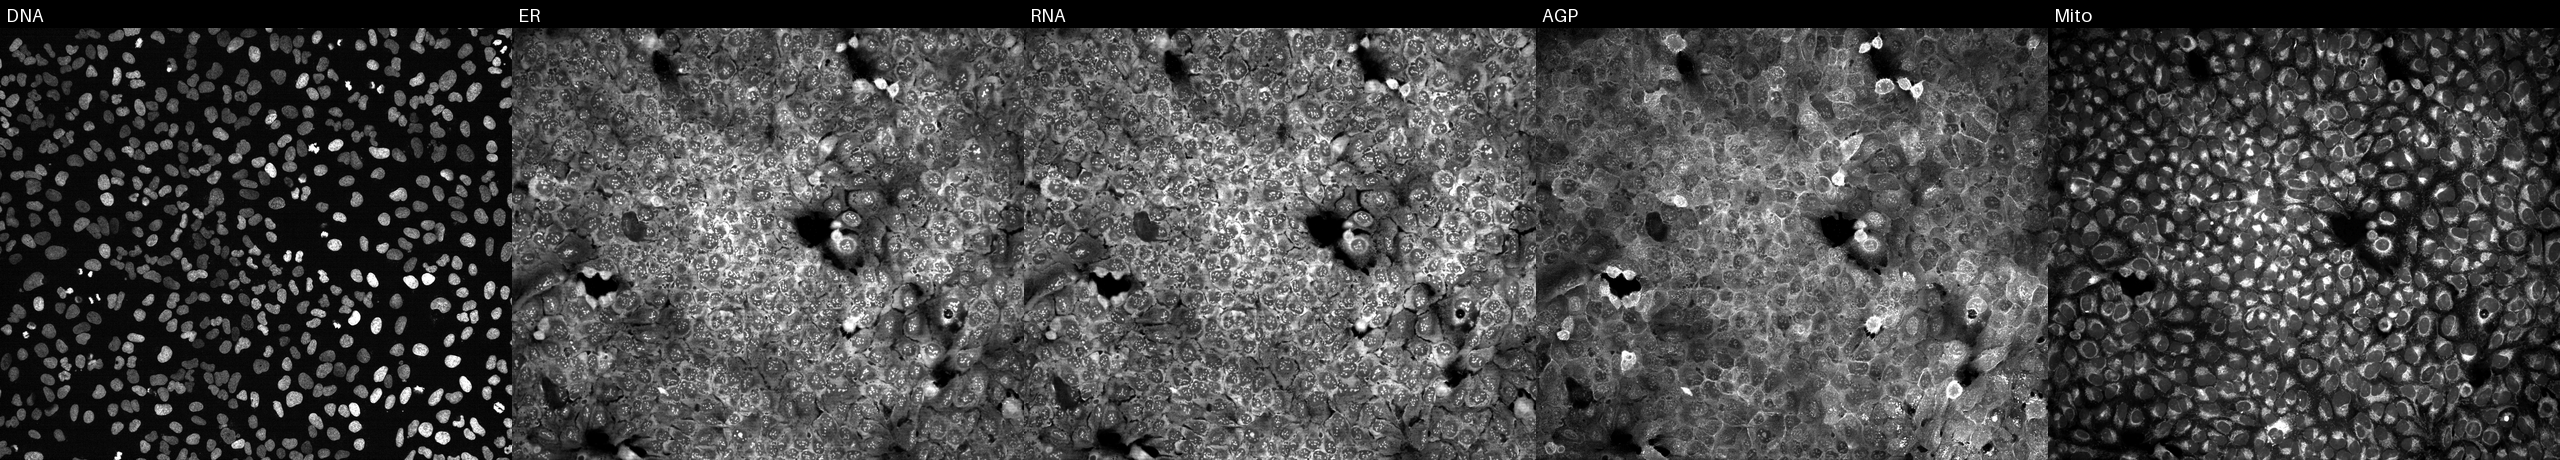
JUMP Cell Painting — CRISPR plate. U2OS cells CRISPR-edited to disrupt SIRT7 (JUMP id JCP2022_806346). Panels show, left to right, DNA, ER, RNA, AGP, and Mito.